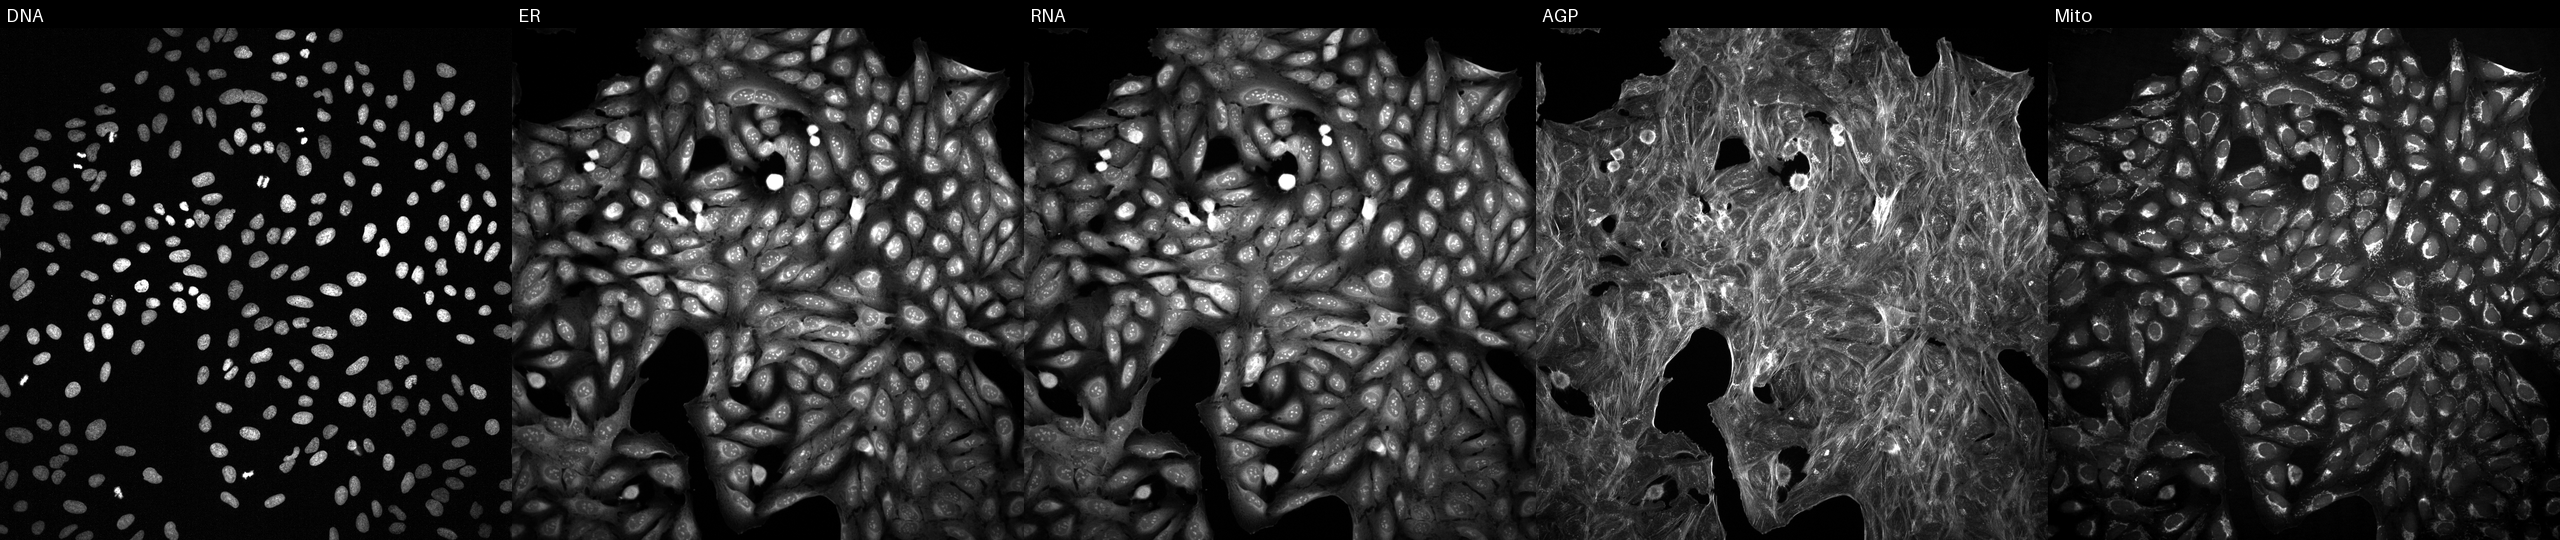
High-content fluorescence microscopy (Cell Painting). Cell line: U2OS. Perturbation: treated with a small-molecule compound (InChIKey JADQARCBSBASKV-UHFFFAOYSA-N) (JUMP id JCP2022_038457). From left to right: DNA (nuclei); ER (endoplasmic reticulum); RNA (nucleoli and cytoplasmic RNA); AGP (actin cytoskeleton, Golgi, and plasma membrane); Mito (mitochondria). Source 2, plate 1053601756, well O14.